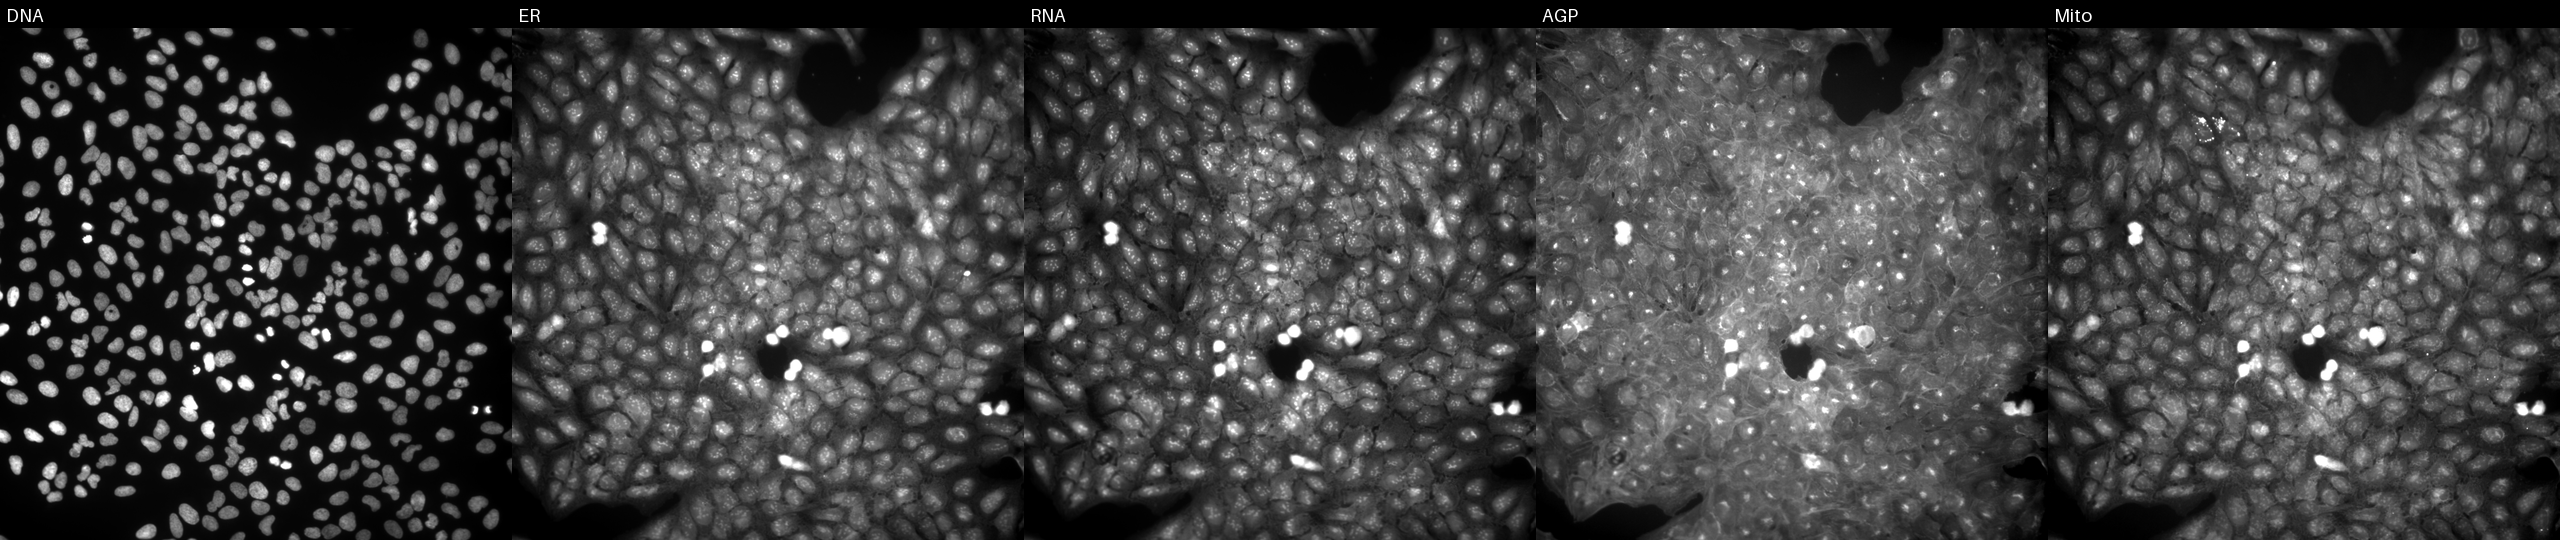
U2OS cells, Cell Painting assay, exposed to a small-molecule compound (InChIKey NBOXOZXHBJYBDY-UHFFFAOYSA-N). Channels (left→right): DNA, ER, RNA, AGP, and Mito. Each panel is percentile-stretched 16-bit fluorescence. Source 9, plate GR00003382, well AB18.